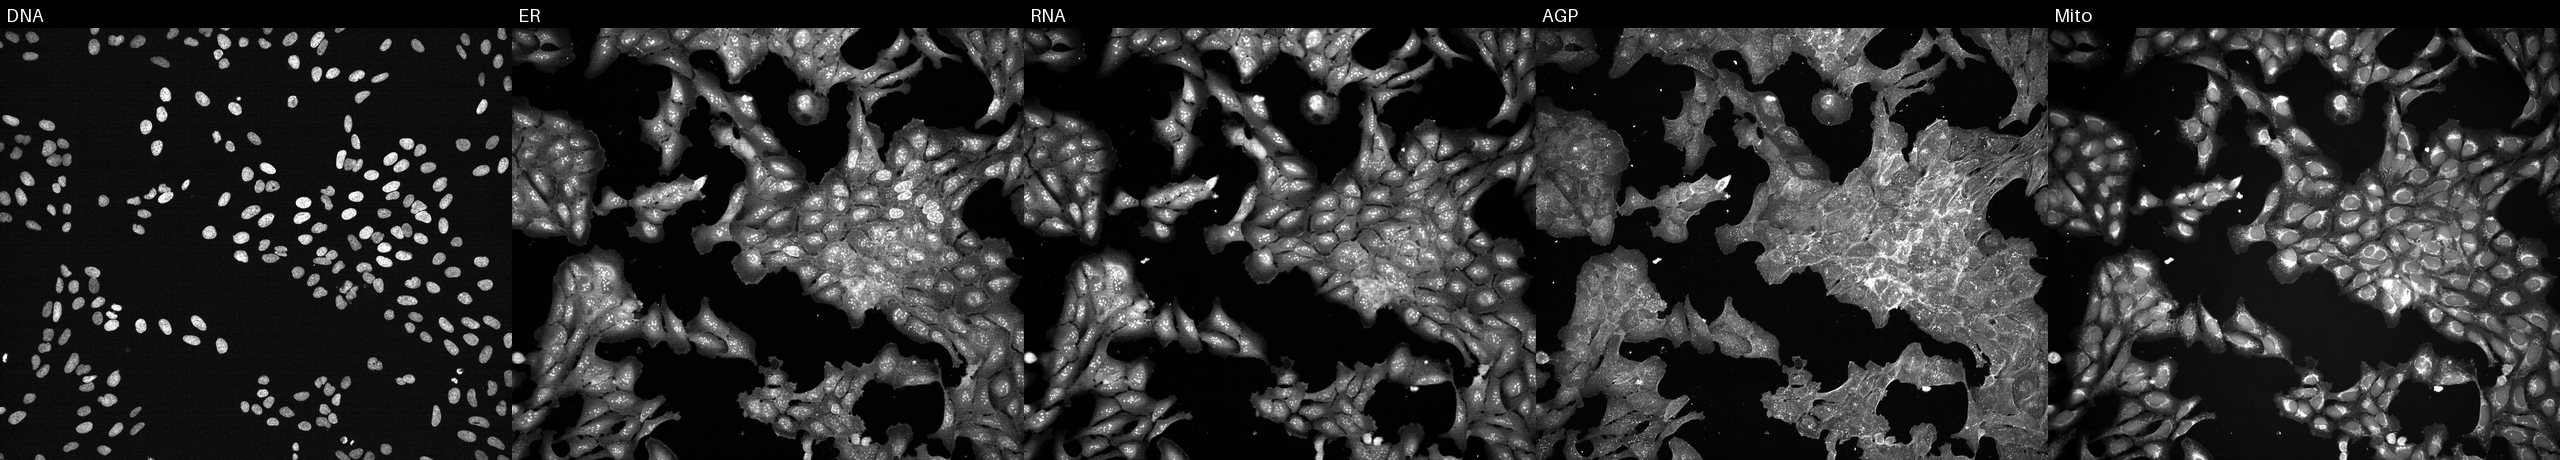
High-content fluorescence microscopy (Cell Painting). Cell line: U2OS. Perturbation: perturbed with a small-molecule compound (InChIKey IFIUFCJFLGCQPH-UHFFFAOYSA-N) [SMILES: Cc1ccc([N+](=O)[O-])cc1S(=O)(=O)N(C)C] (JUMP id JCP2022_034709). Channels (left→right): DNA, ER, RNA, AGP, and Mito. Source 7, plate CP2-SC1-25, well G17.